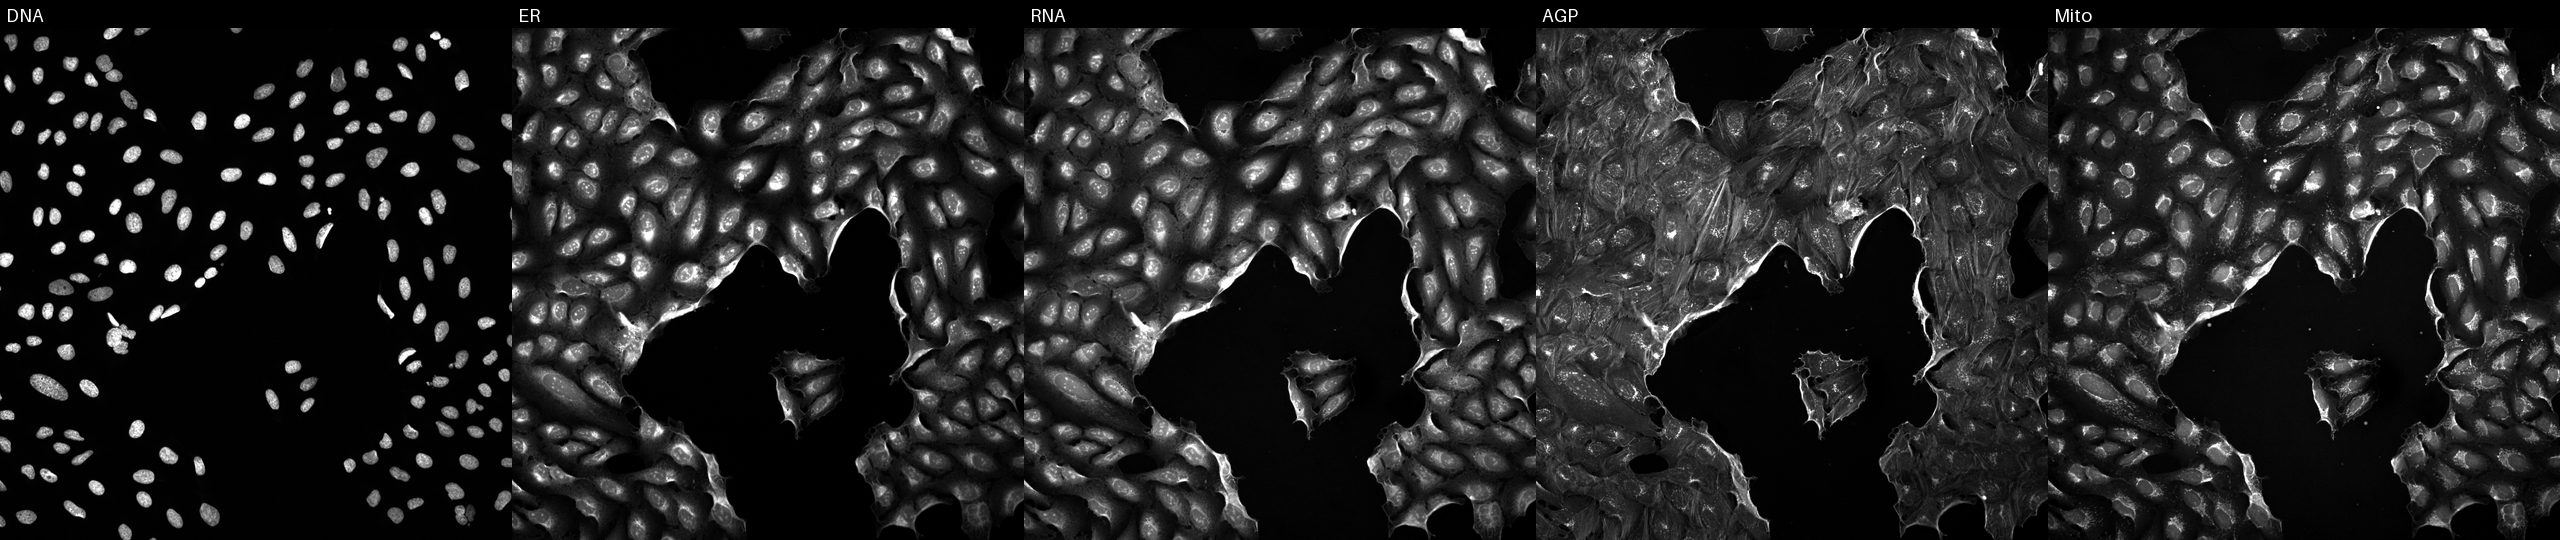
This image strip shows the five Cell Painting channels for a single field of U2OS cells perturbed with a small-molecule compound (InChIKey OQQVFCKUDYMWGV-UHFFFAOYSA-N) (JUMP id JCP2022_065525). From left to right: DNA (nuclei); ER (endoplasmic reticulum); RNA (nucleoli and cytoplasmic RNA); AGP (actin cytoskeleton, Golgi, and plasma membrane); Mito (mitochondria). Source 5, plate ACPJUM051, well M14.